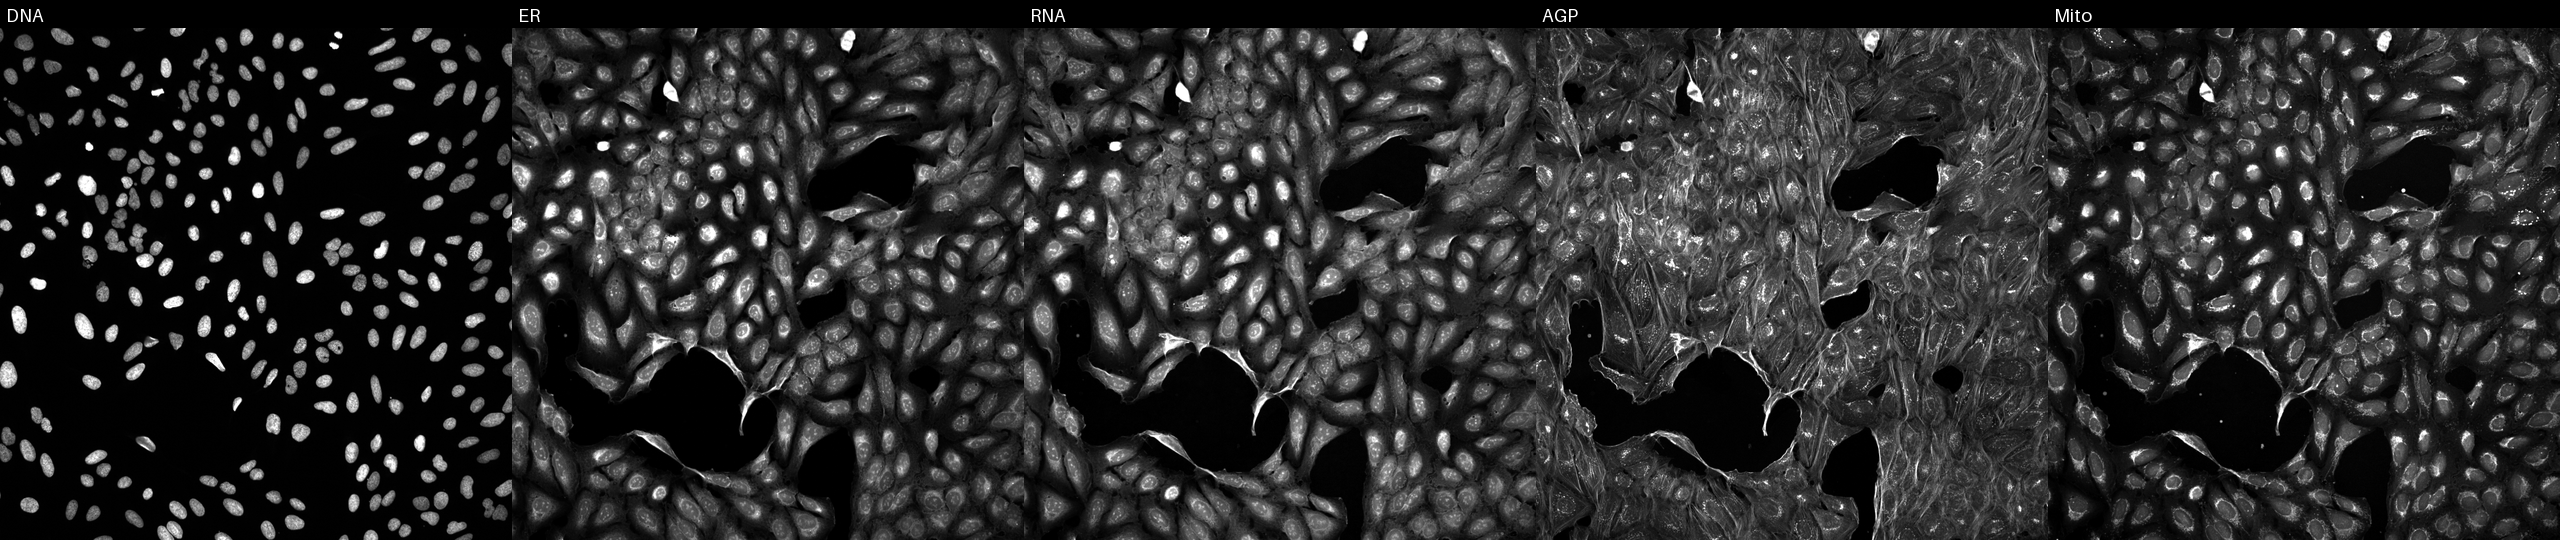
High-content fluorescence microscopy (Cell Painting). Cell line: U2OS. Perturbation: treated with a small-molecule compound (InChIKey PIWKPBJCKXDKJR-UHFFFAOYSA-N). The five panels, left to right, show DNA (nuclei); ER (endoplasmic reticulum); RNA (nucleoli and cytoplasmic RNA); AGP (actin cytoskeleton, Golgi, and plasma membrane); Mito (mitochondria). Source 5, plate ACPJUM032, well K16.